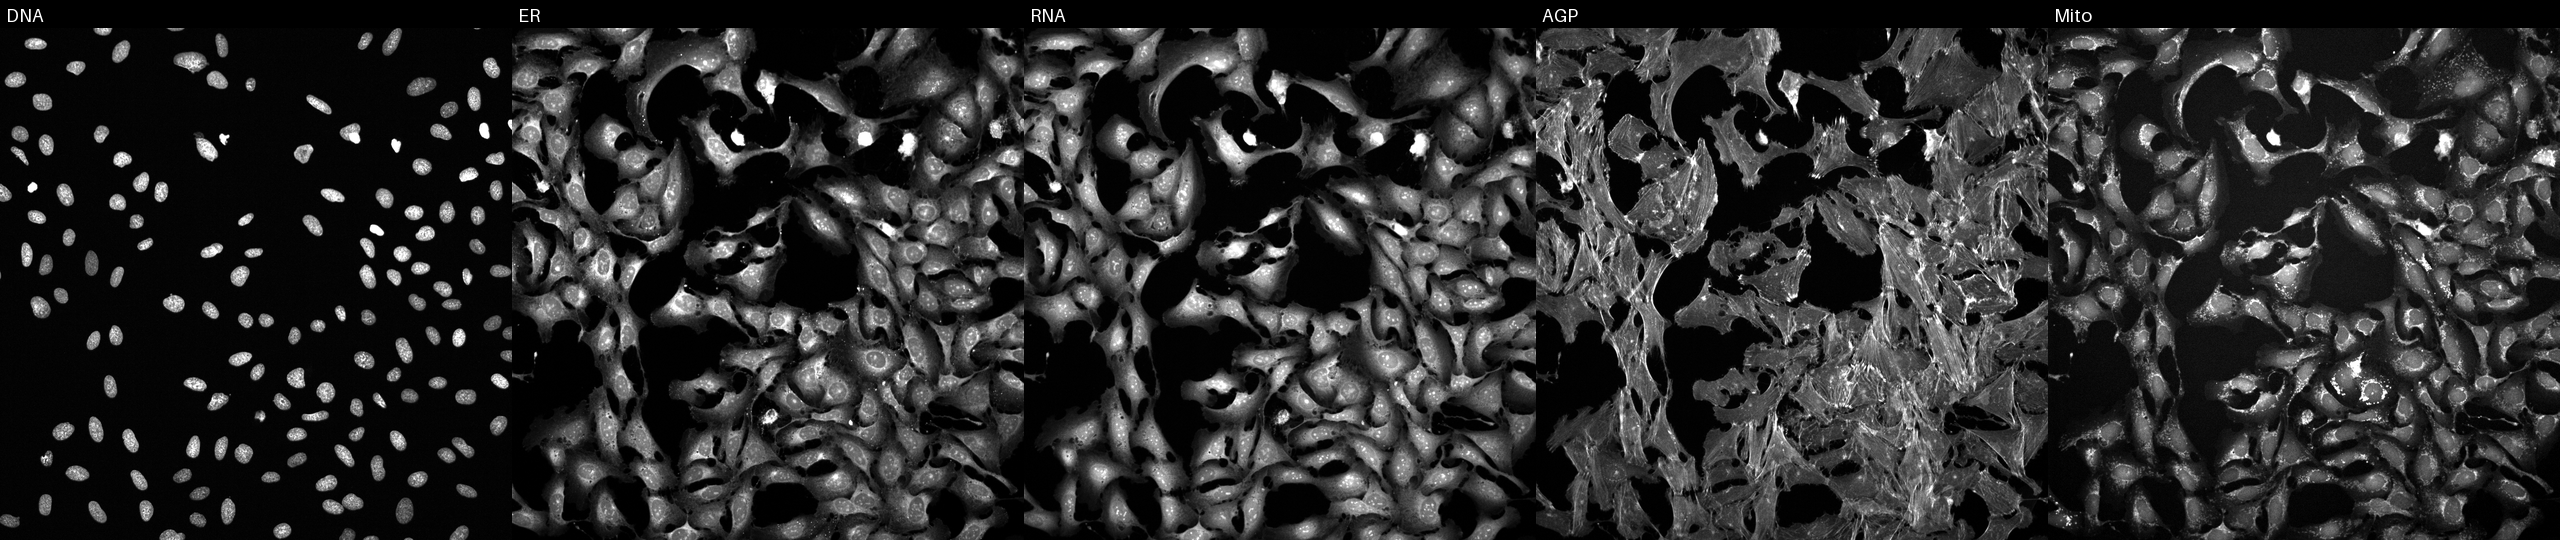
JUMP Cell Painting — TARGET2 plate. U2OS cells treated with FK-866 (positive-control compound). Panels show, left to right, DNA (nuclei); ER (endoplasmic reticulum); RNA (nucleoli and cytoplasmic RNA); AGP (actin cytoskeleton, Golgi, and plasma membrane); Mito (mitochondria).